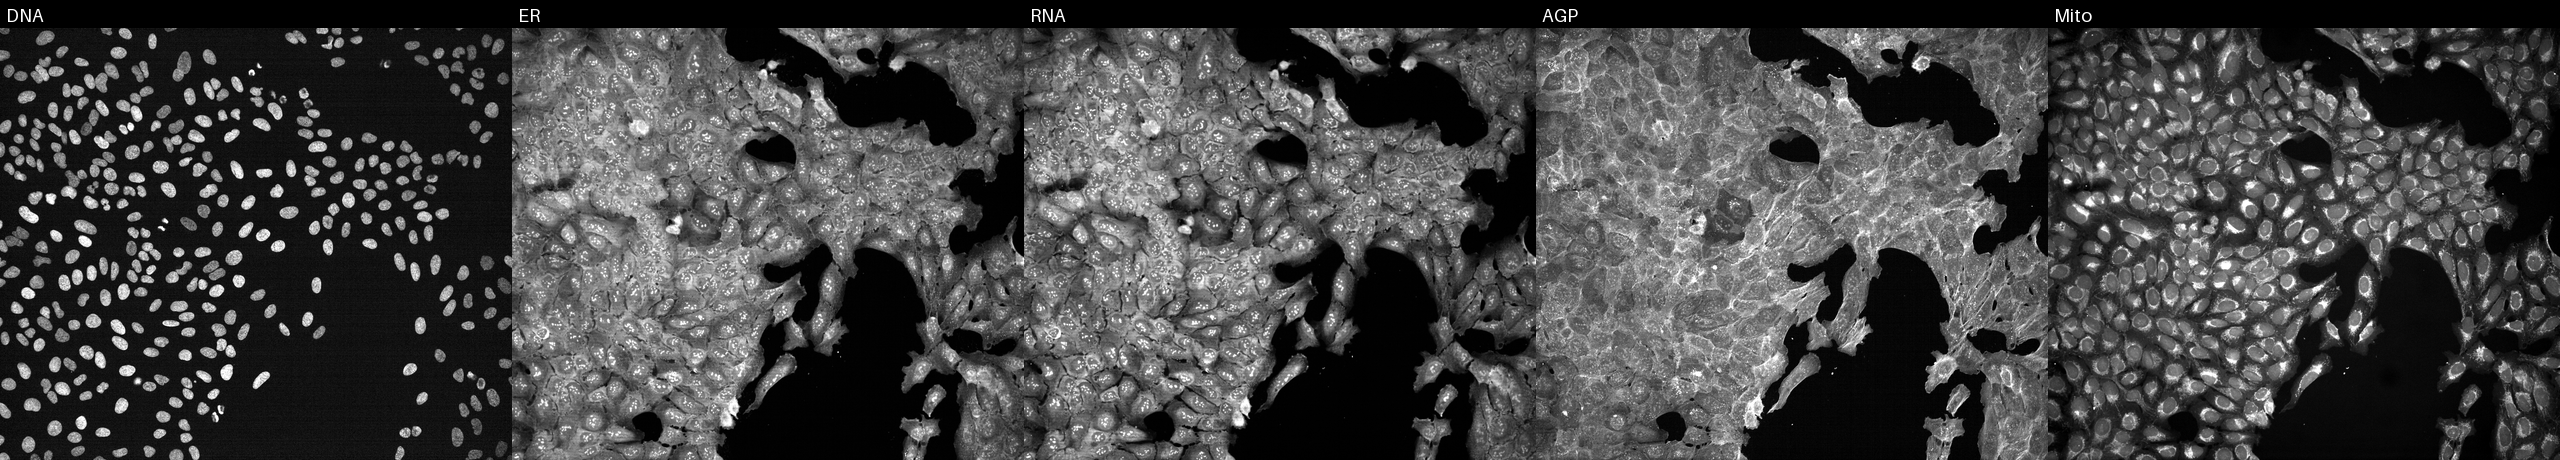
This image strip shows the five Cell Painting channels for a single field of U2OS cells exposed to a small-molecule compound (InChIKey ZJVFLBOZORBYFE-UHFFFAOYSA-N). Channels (left→right): DNA, ER, RNA, AGP, and Mito.